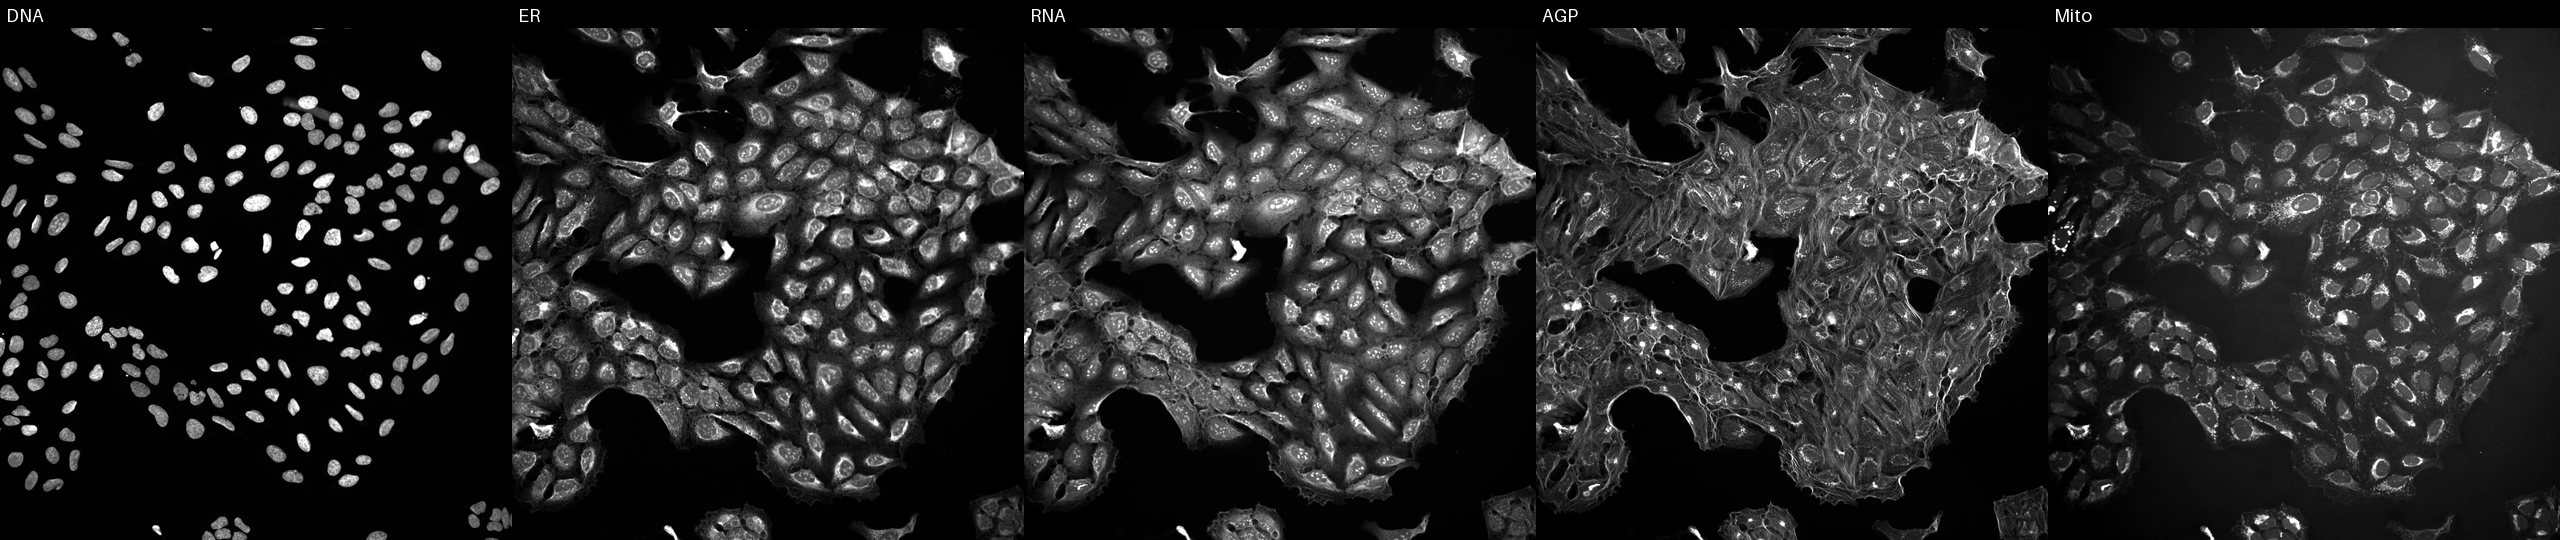
This image strip shows the five Cell Painting channels for a single field of U2OS cells untreated (empty-well control). Channels (left→right): DNA, ER, RNA, AGP, and Mito.